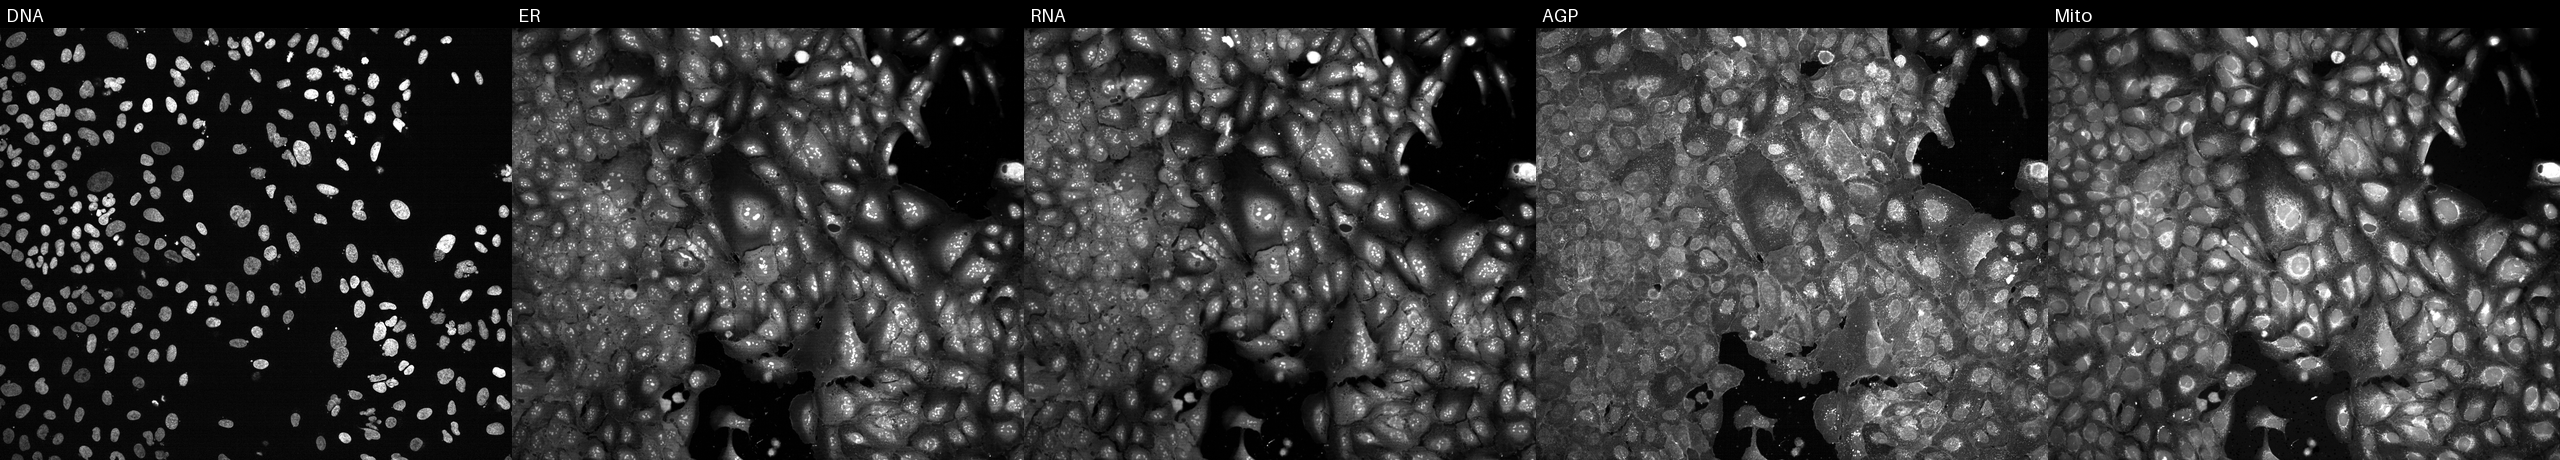
Panels show, left to right, Hoechst 33342, concanavalin A, SYTO 14, phalloidin and WGA, MitoTracker. U2OS osteosarcoma cells with ANK2 knocked out by CRISPR (JUMP id JCP2022_800460). Cell Painting assay, JUMP-CP dataset. Source 13, plate CP-CC9-R1-02, well A05.